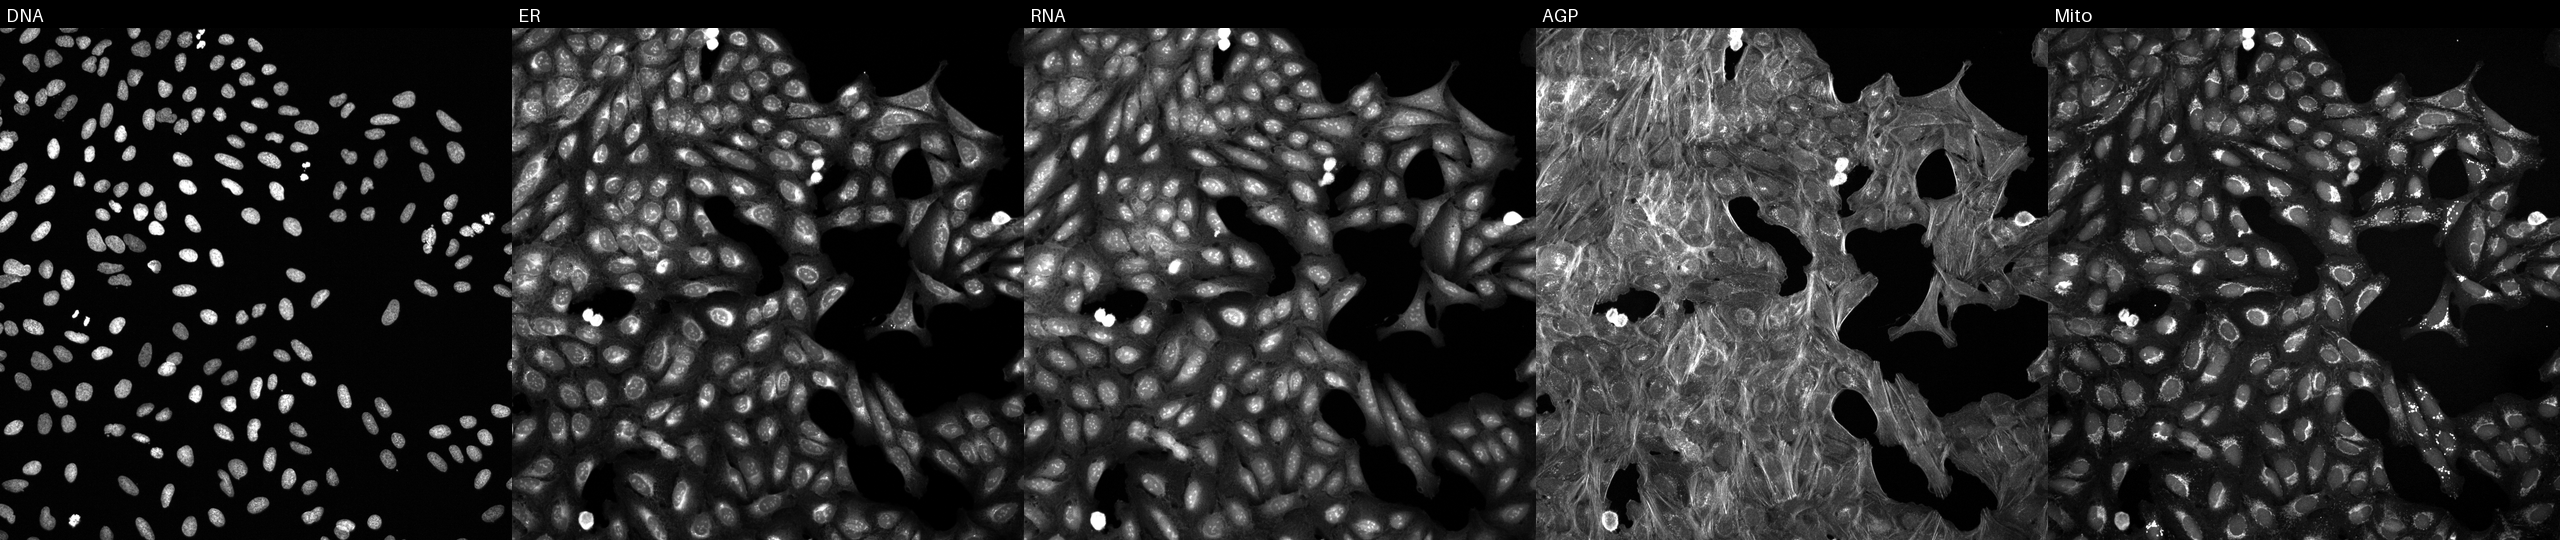
U2OS cells, Cell Painting assay, exposed to a small-molecule compound (InChIKey BDNFQGRSKSQXRI-UHFFFAOYSA-N). Channels (left→right): Hoechst 33342, concanavalin A, SYTO 14, phalloidin and WGA, MitoTracker. Each panel is percentile-stretched 16-bit fluorescence.